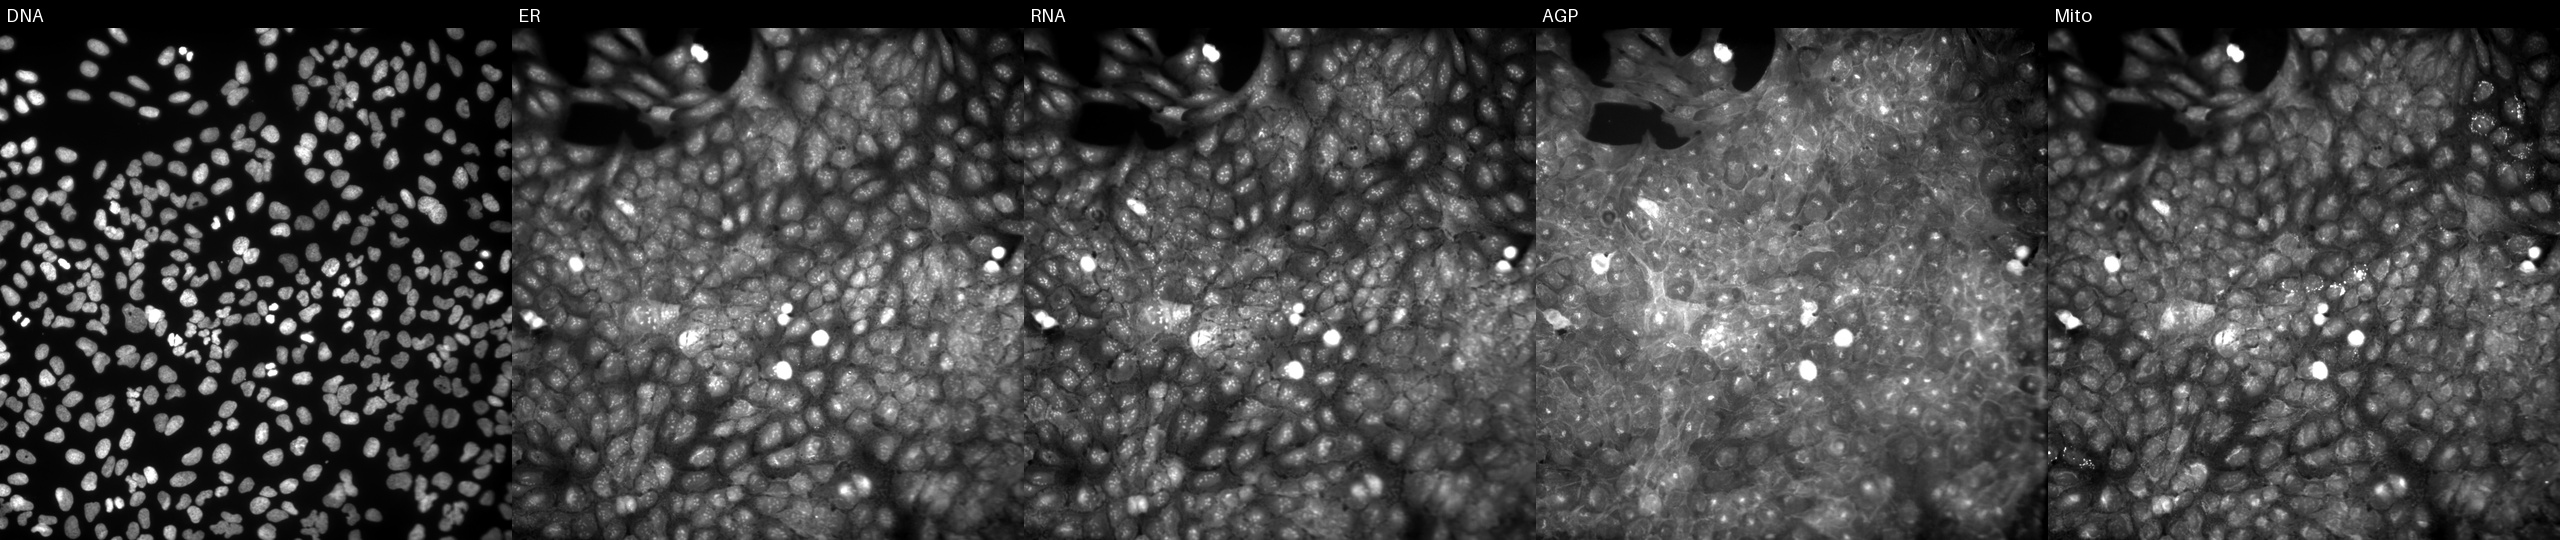
This image strip shows the five Cell Painting channels for a single field of U2OS cells perturbed with a small-molecule compound (InChIKey SEFPOGFGLQJCNQ-UHFFFAOYSA-N). From left to right: DNA (nuclei); ER (endoplasmic reticulum); RNA (nucleoli and cytoplasmic RNA); AGP (actin cytoskeleton, Golgi, and plasma membrane); Mito (mitochondria).